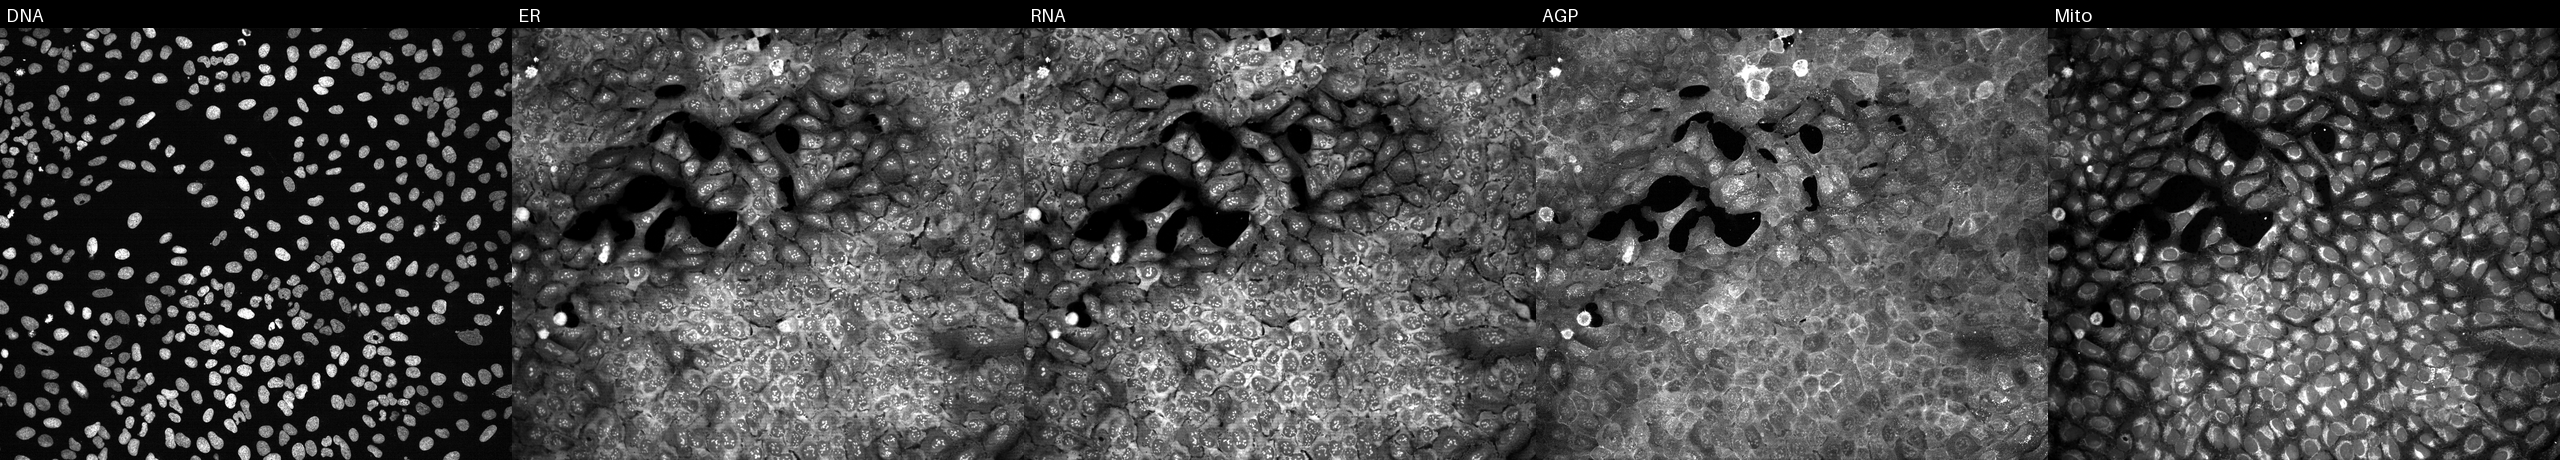
The five panels, left to right, show DNA (nuclei); ER (endoplasmic reticulum); RNA (nucleoli and cytoplasmic RNA); AGP (actin cytoskeleton, Golgi, and plasma membrane); Mito (mitochondria). U2OS osteosarcoma cells following CRISPR knockout of LCN12. Cell Painting assay, JUMP-CP dataset.